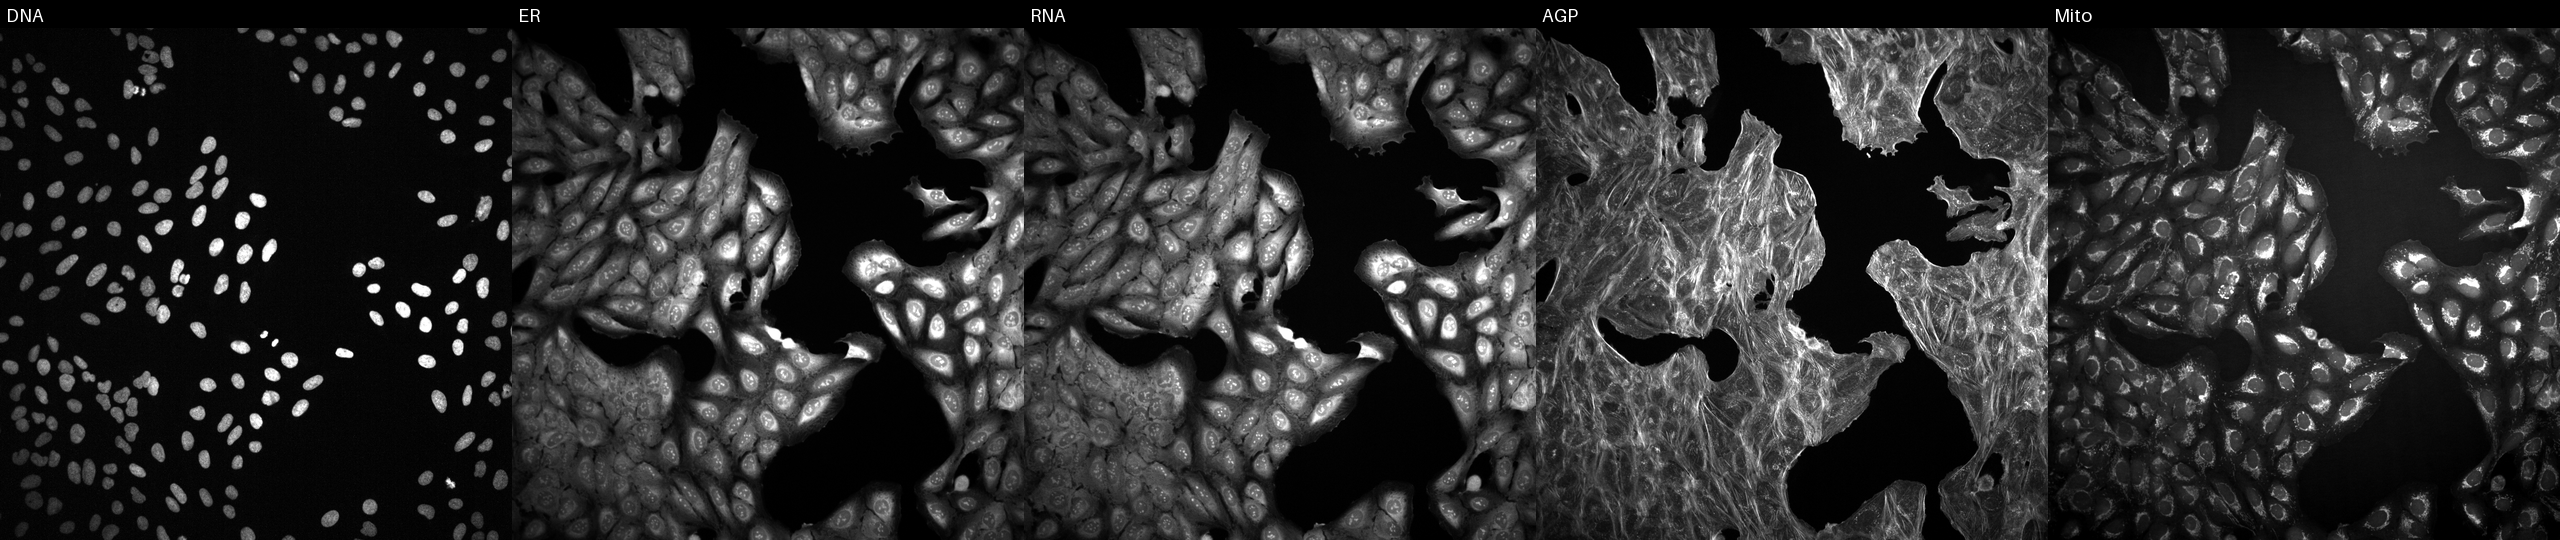
U2OS cells, Cell Painting assay, exposed to DMSO alone as a negative control (JUMP id JCP2022_033924). Channels (left→right): DNA (nuclei); ER (endoplasmic reticulum); RNA (nucleoli and cytoplasmic RNA); AGP (actin cytoskeleton, Golgi, and plasma membrane); Mito (mitochondria). Each panel is percentile-stretched 16-bit fluorescence. Source 2, plate 1053597936, well K24.